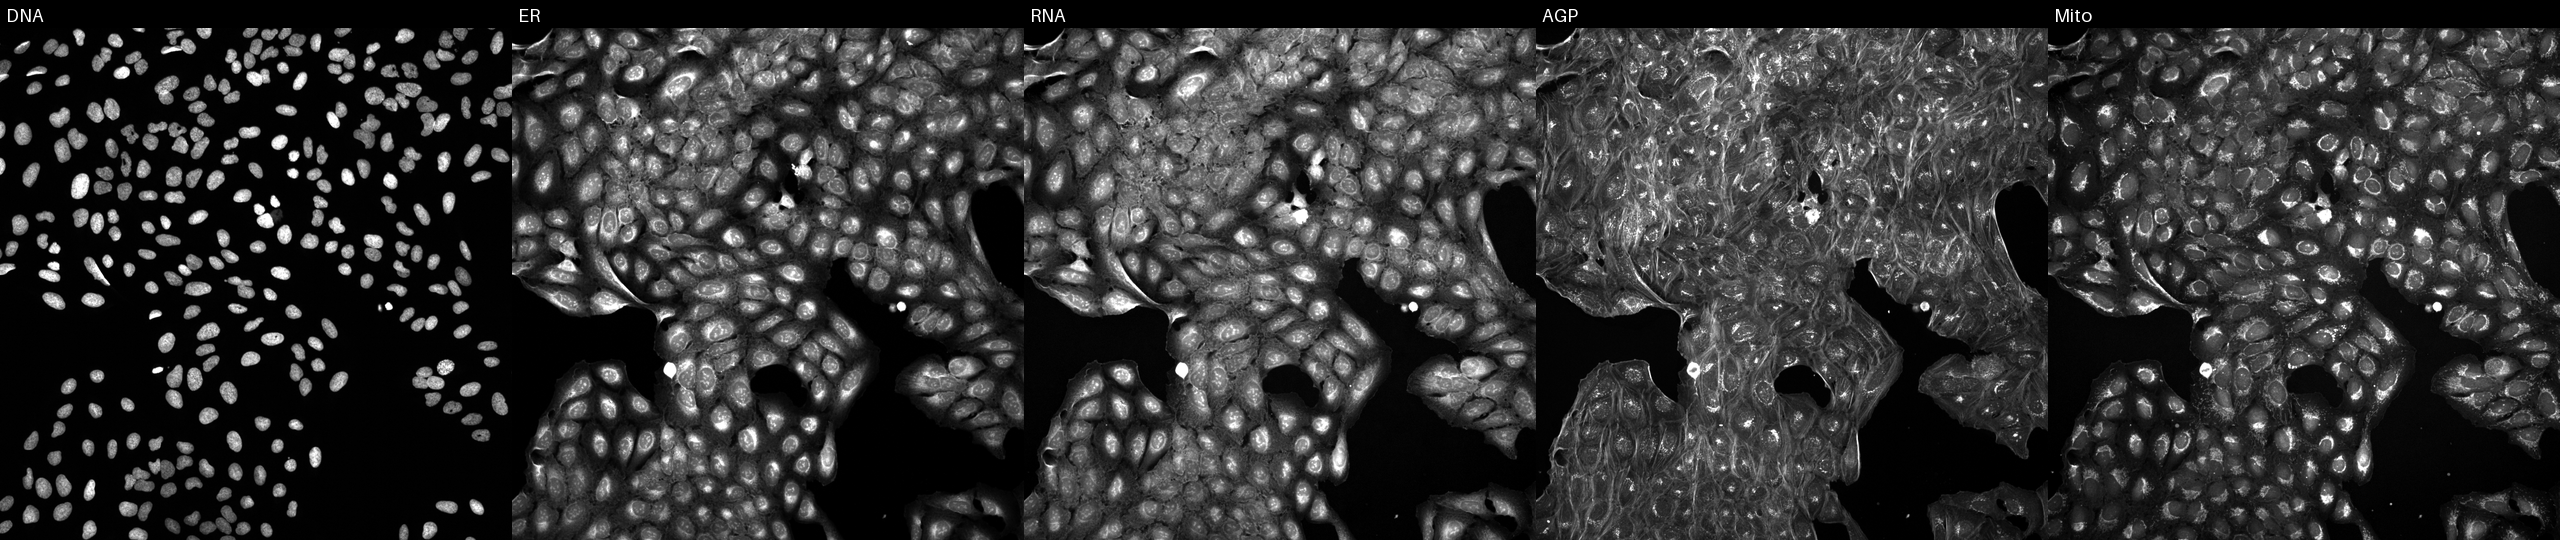
Five-channel Cell Painting image of U2OS cells exposed to a small-molecule compound (JUMP id JCP2022_050830). Panels show, left to right, Hoechst 33342, concanavalin A, SYTO 14, phalloidin and WGA, MitoTracker. Source 5, plate ACPJUM051, well F09.